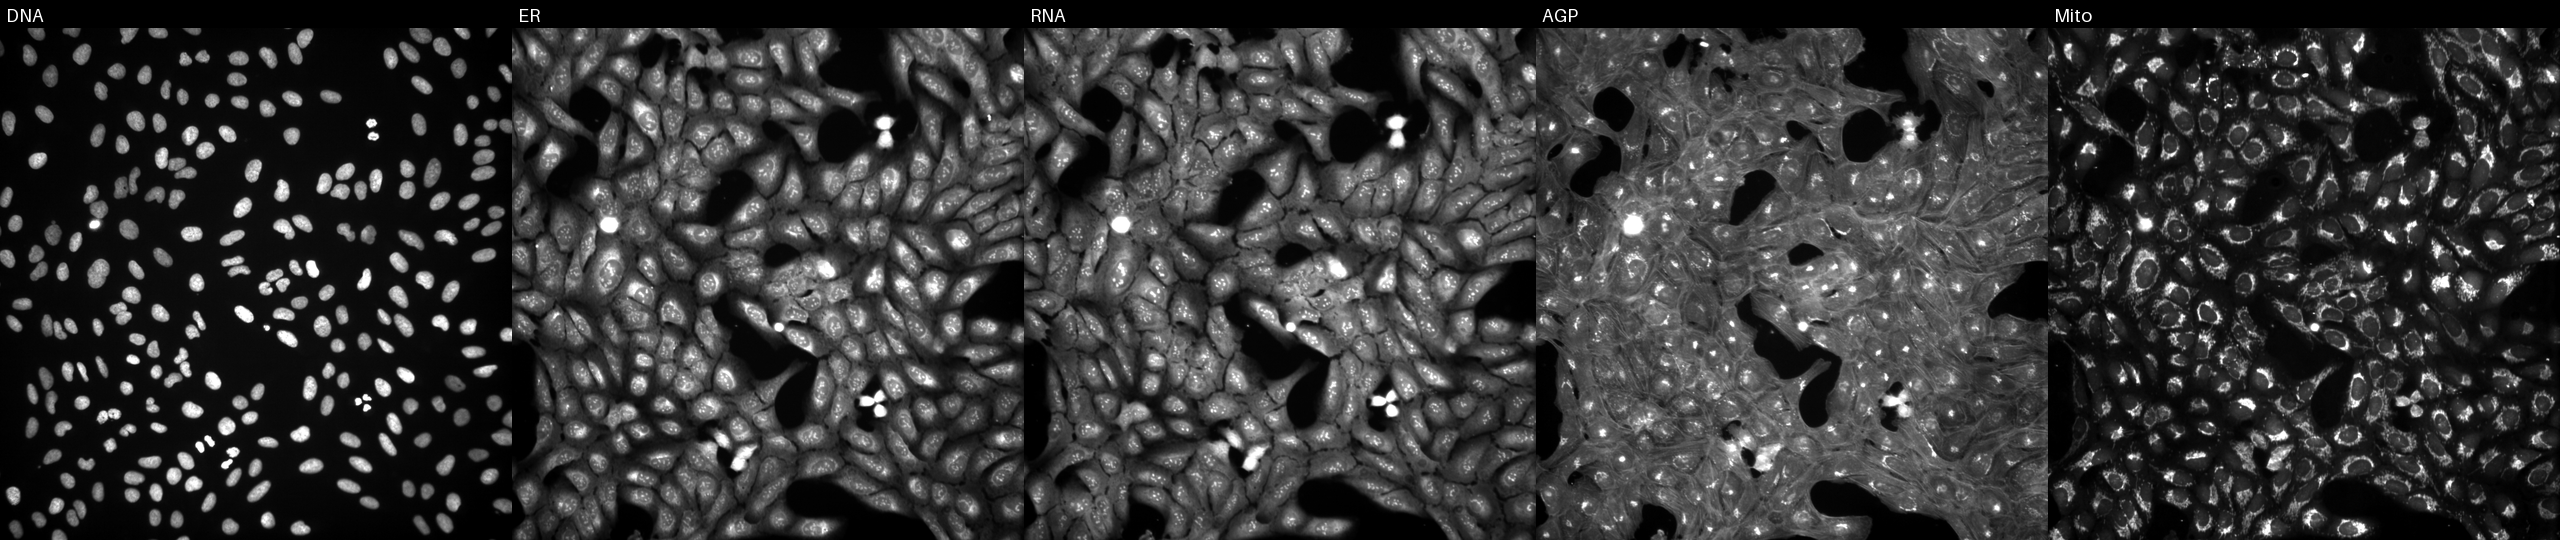
U2OS cells, Cell Painting assay, treated with DMSO vehicle only (negative control). The five panels, left to right, show DNA (nuclei); ER (endoplasmic reticulum); RNA (nucleoli and cytoplasmic RNA); AGP (actin cytoskeleton, Golgi, and plasma membrane); Mito (mitochondria). Each panel is percentile-stretched 16-bit fluorescence.